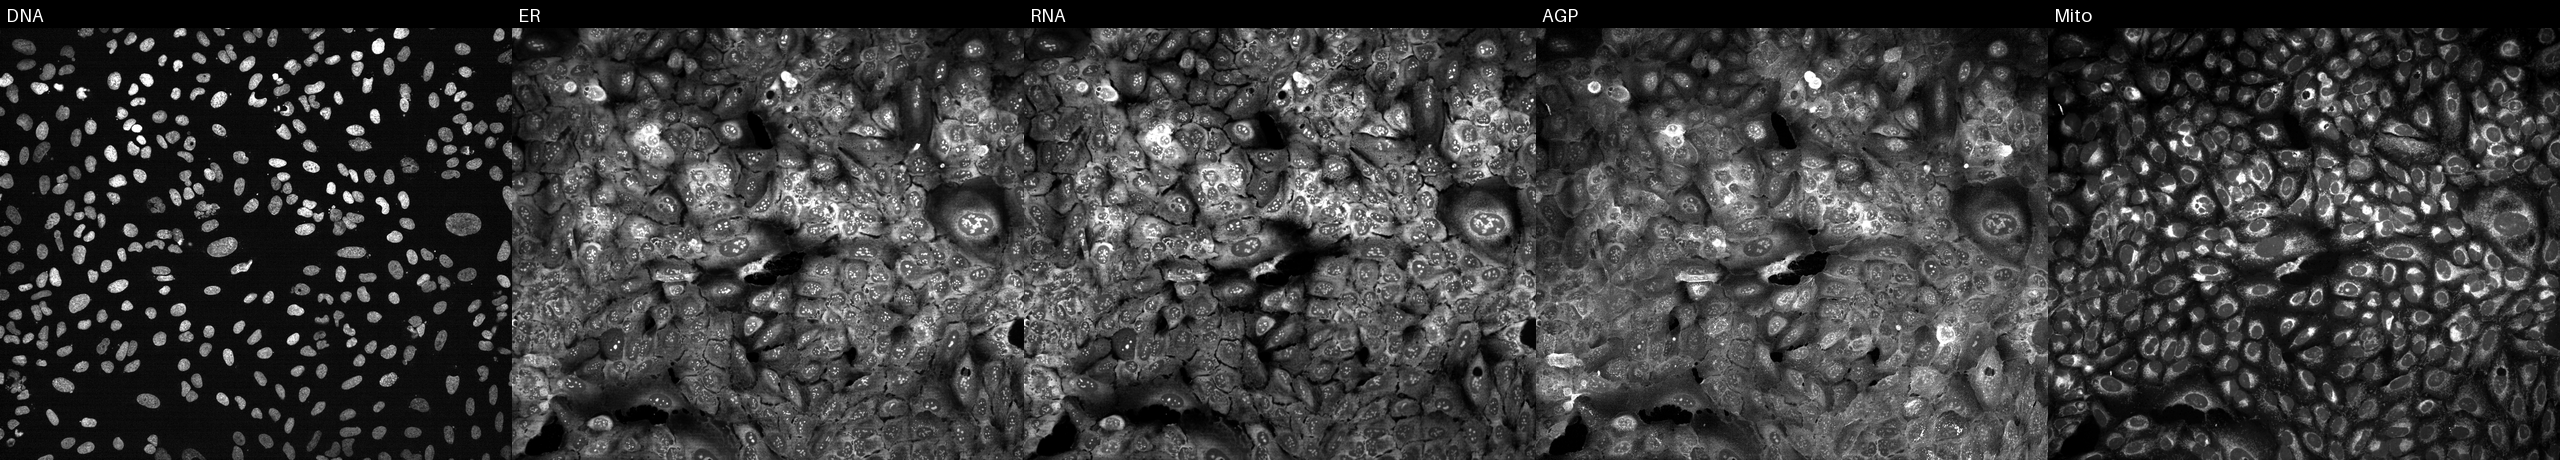
From left to right: DNA (nuclei); ER (endoplasmic reticulum); RNA (nucleoli and cytoplasmic RNA); AGP (actin cytoskeleton, Golgi, and plasma membrane); Mito (mitochondria). U2OS osteosarcoma cells with TUBB6 knocked out by CRISPR. Cell Painting assay, JUMP-CP dataset. Source 13, plate CP-CC9-R4-03, well O14.